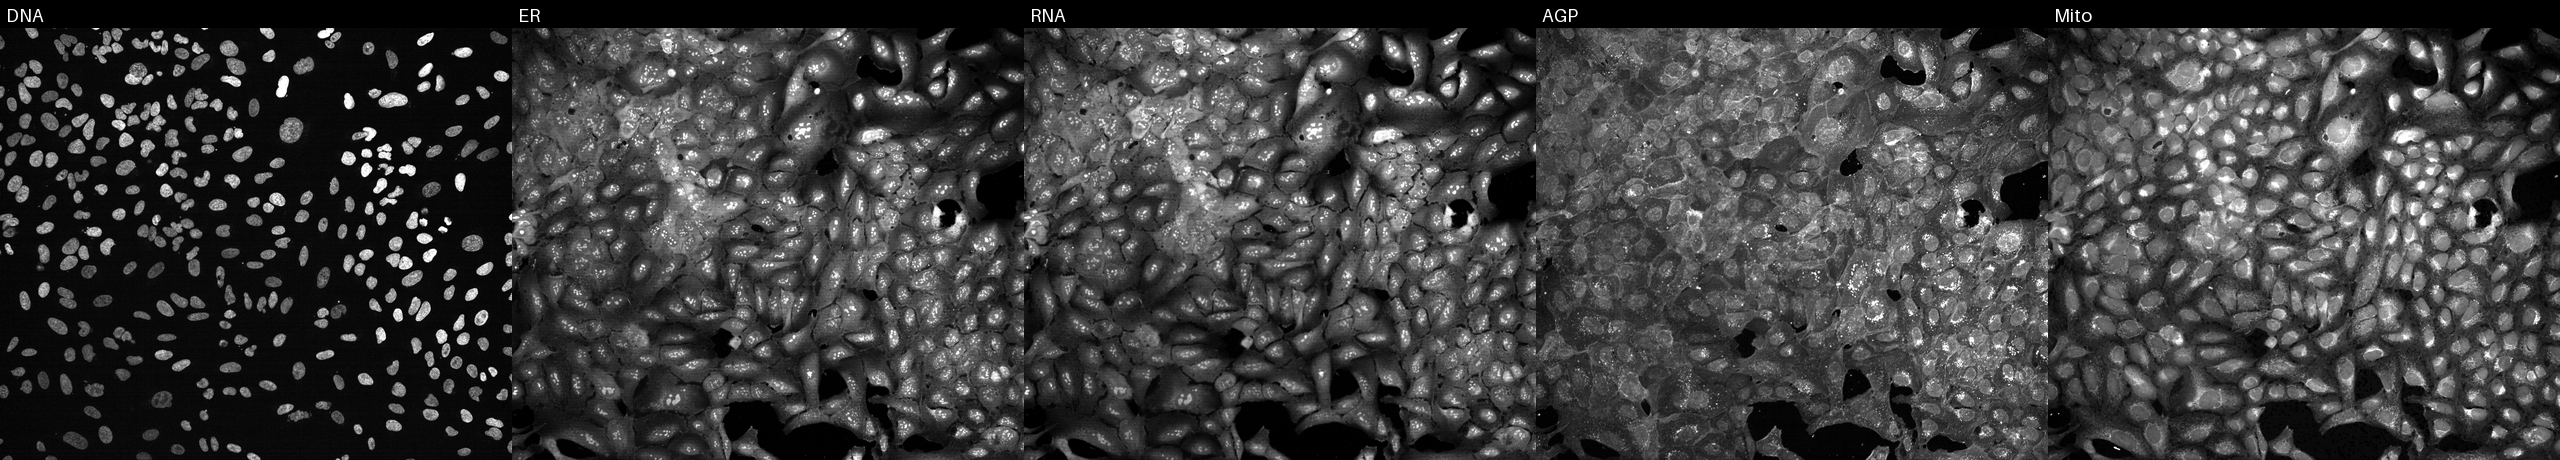
Five-channel Cell Painting image of U2OS cells with ARFGAP1 knocked out by CRISPR (JUMP id JCP2022_800557). Panels show, left to right, DNA (nuclei); ER (endoplasmic reticulum); RNA (nucleoli and cytoplasmic RNA); AGP (actin cytoskeleton, Golgi, and plasma membrane); Mito (mitochondria).